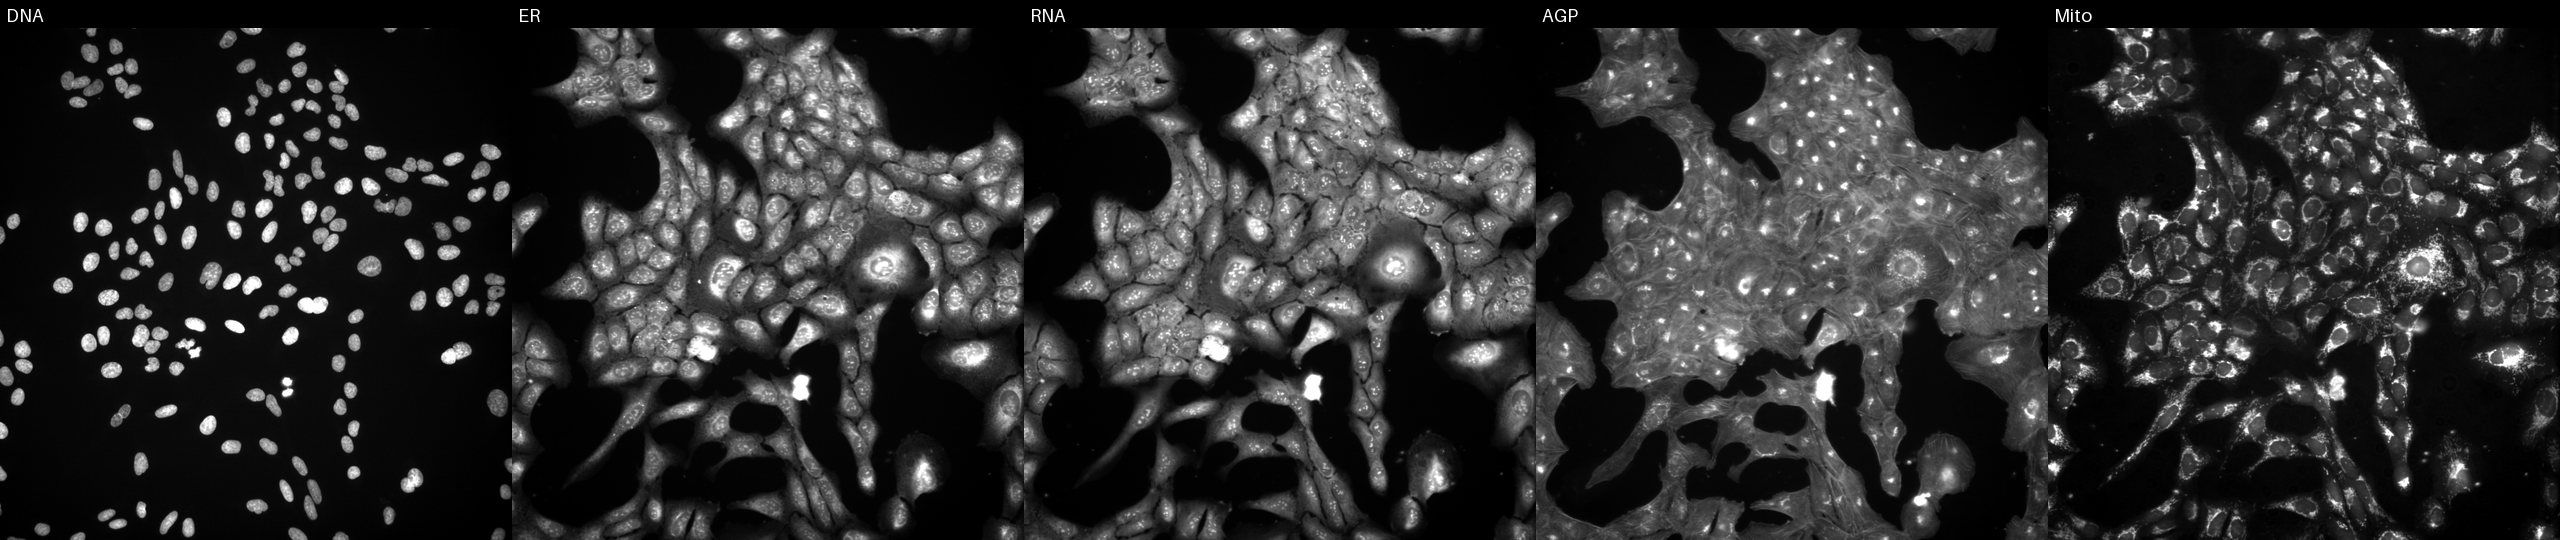
This image strip shows the five Cell Painting channels for a single field of U2OS cells exposed to a small-molecule compound (InChIKey KRKNYBCHXYNGOX-UHFFFAOYSA-N). The five panels, left to right, show DNA (nuclei); ER (endoplasmic reticulum); RNA (nucleoli and cytoplasmic RNA); AGP (actin cytoskeleton, Golgi, and plasma membrane); Mito (mitochondria).